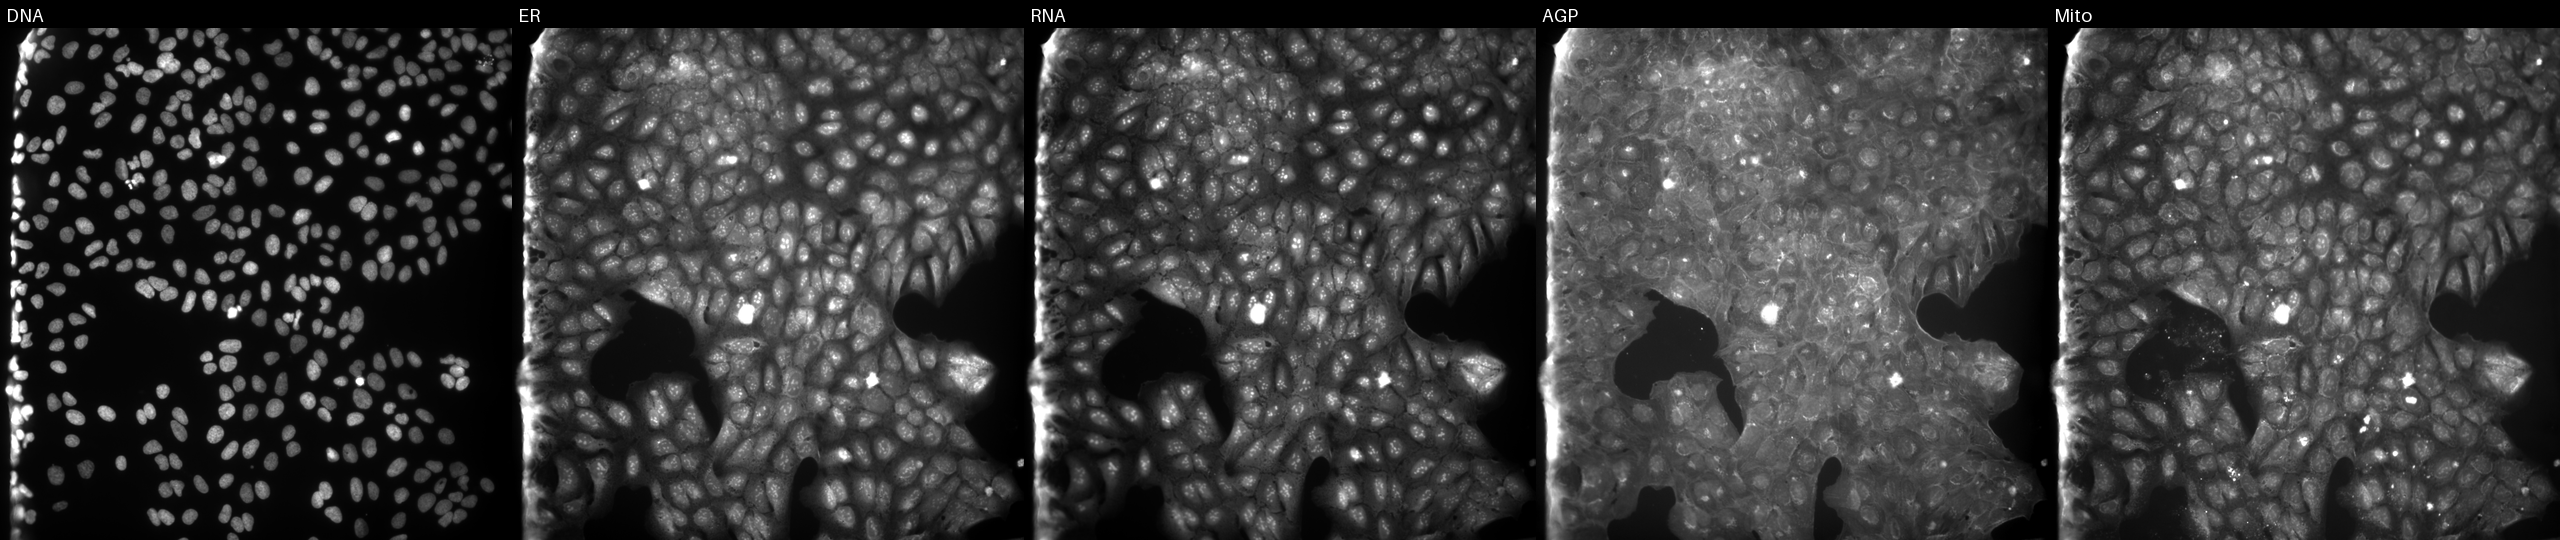
JUMP Cell Painting — COMPOUND plate. U2OS cells perturbed with a small-molecule compound (InChIKey QPTATUWRELHQBP-UHFFFAOYSA-N). Panels show, left to right, DNA (nuclei); ER (endoplasmic reticulum); RNA (nucleoli and cytoplasmic RNA); AGP (actin cytoskeleton, Golgi, and plasma membrane); Mito (mitochondria). Source 9, plate GR00003382, well R04.